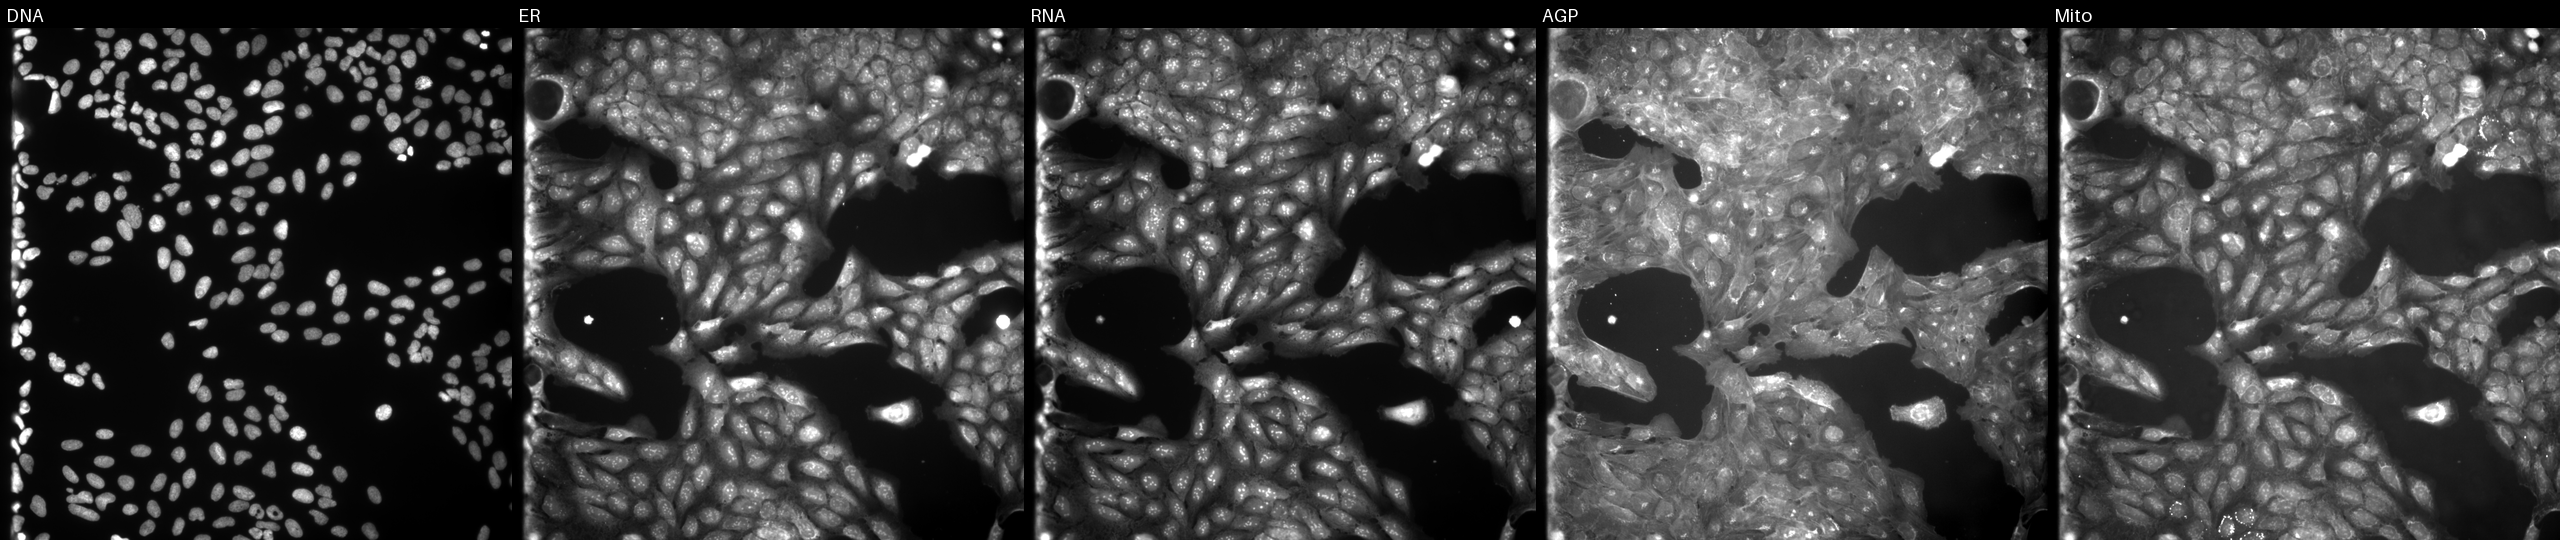
Five-channel Cell Painting image of U2OS cells perturbed with a small-molecule compound. Channels (left→right): DNA (nuclei); ER (endoplasmic reticulum); RNA (nucleoli and cytoplasmic RNA); AGP (actin cytoskeleton, Golgi, and plasma membrane); Mito (mitochondria).